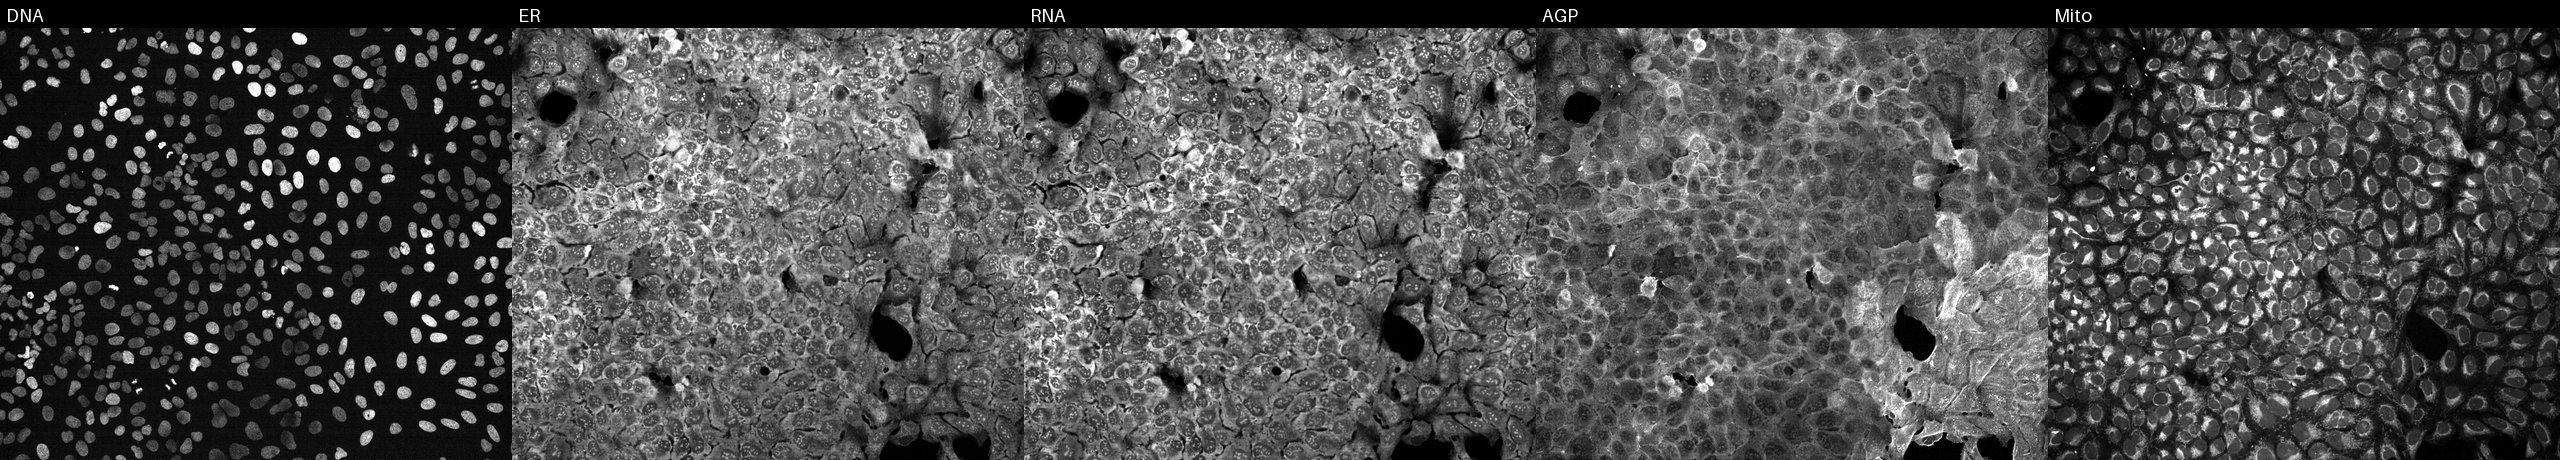
This image strip shows the five Cell Painting channels for a single field of U2OS cells exposed to the positive-control compound quinidine. Panels show, left to right, DNA, ER, RNA, AGP, and Mito.